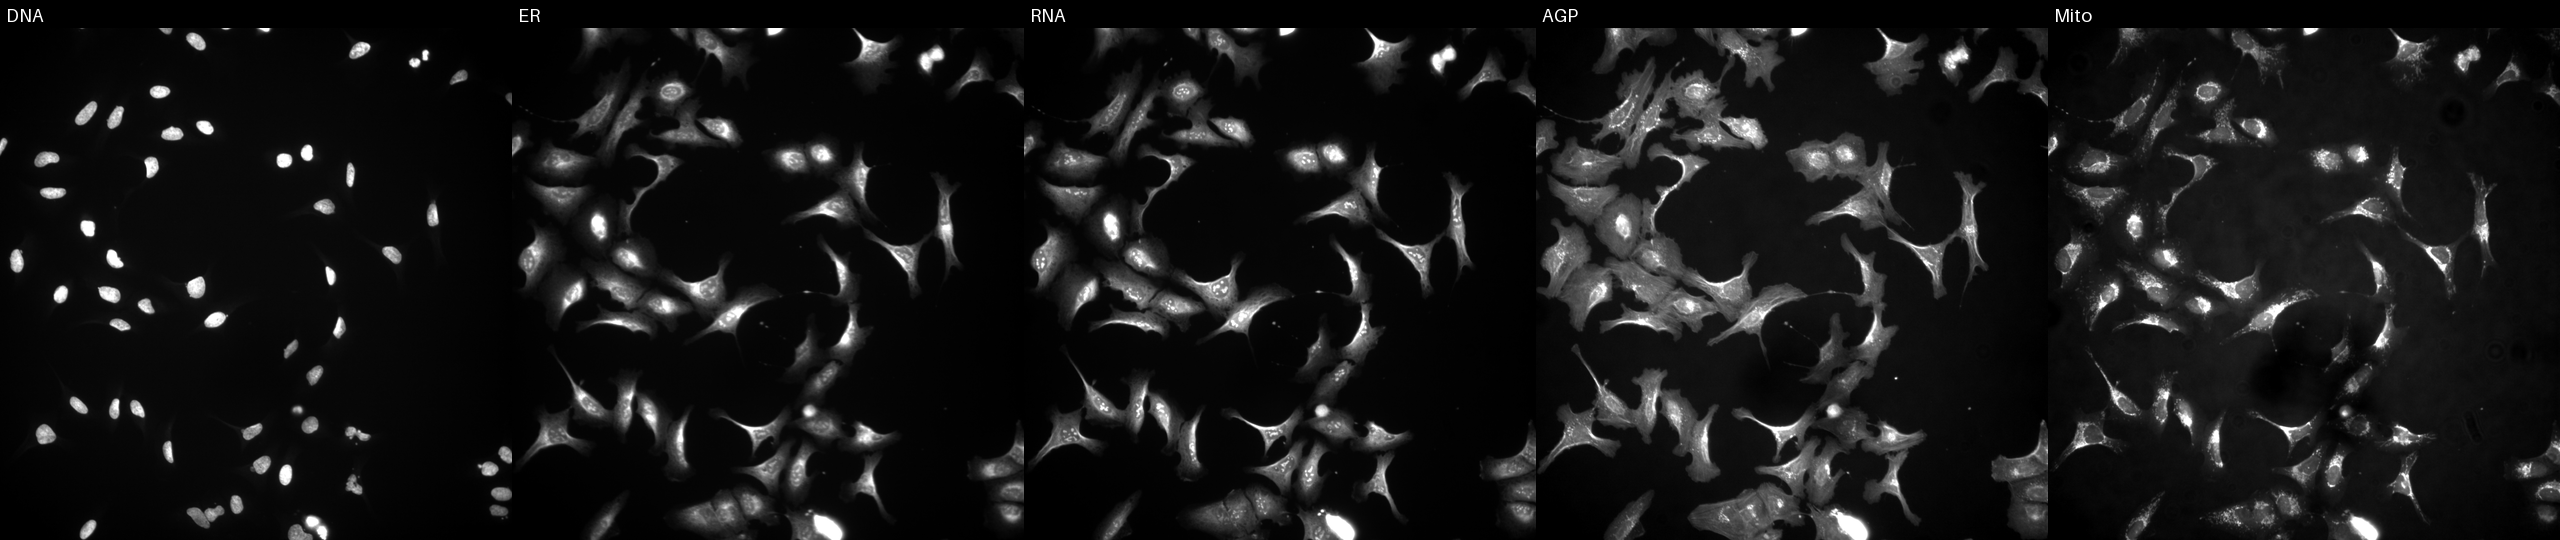
From left to right: Hoechst 33342, concanavalin A, SYTO 14, phalloidin and WGA, MitoTracker. U2OS osteosarcoma cells transduced with an ORF construct for GPR173. Cell Painting assay, JUMP-CP dataset. Source 4, plate BR00124790, well P07.